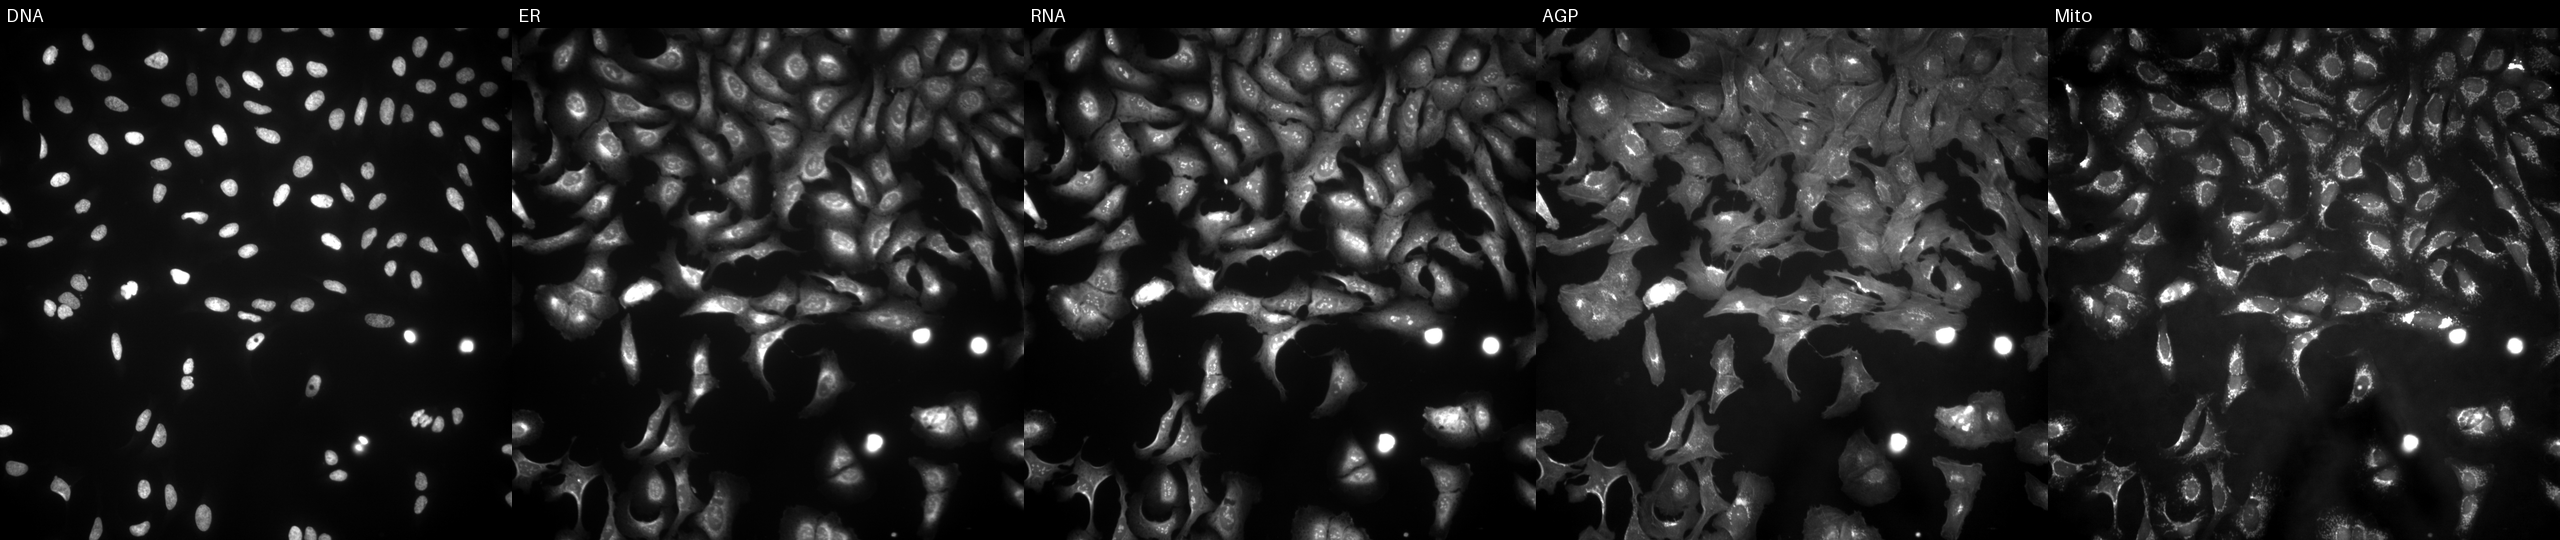
JUMP Cell Painting — ORF plate. U2OS cells with ZNF446 overexpressed (ORF). Channels (left→right): Hoechst 33342, concanavalin A, SYTO 14, phalloidin and WGA, MitoTracker.